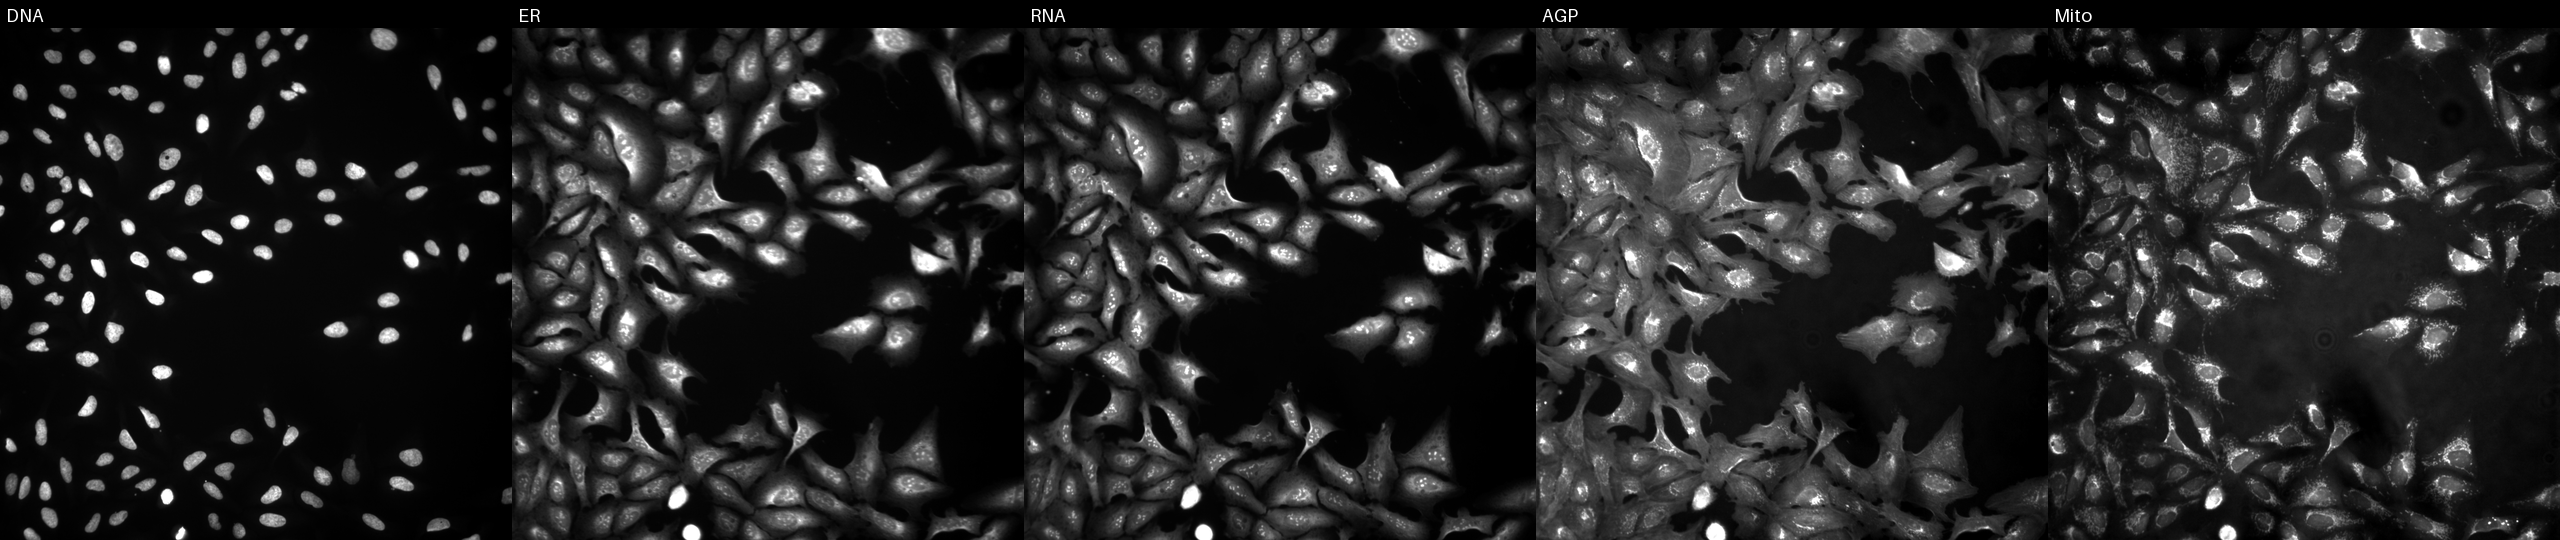
Panels show, left to right, DNA (nuclei); ER (endoplasmic reticulum); RNA (nucleoli and cytoplasmic RNA); AGP (actin cytoskeleton, Golgi, and plasma membrane); Mito (mitochondria). U2OS osteosarcoma cells with KRT6A overexpressed (ORF). Cell Painting assay, JUMP-CP dataset.